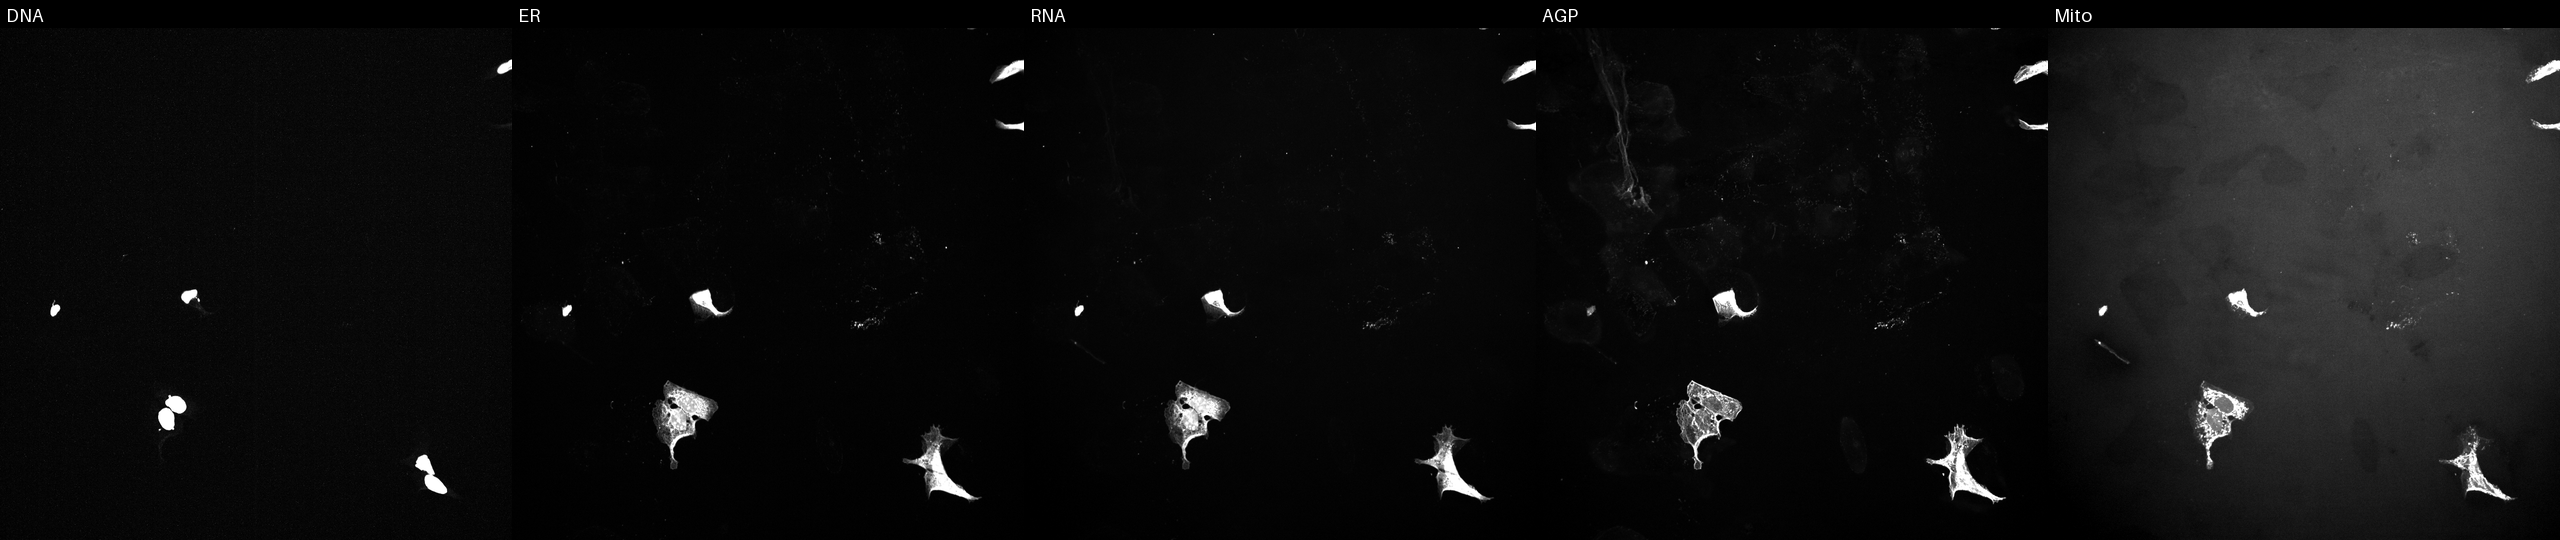
U2OS cells, Cell Painting assay, treated with a small-molecule compound [SMILES: CCn1cc(-c2ccnc3[nH]c(-c4cccc(CN(C)C)c4)cc23)c(-c2ccc(NC(=O)N(C)C)cc2)n1] (JUMP id JCP2022_075694). The five panels, left to right, show DNA, ER, RNA, AGP, and Mito. Each panel is percentile-stretched 16-bit fluorescence.